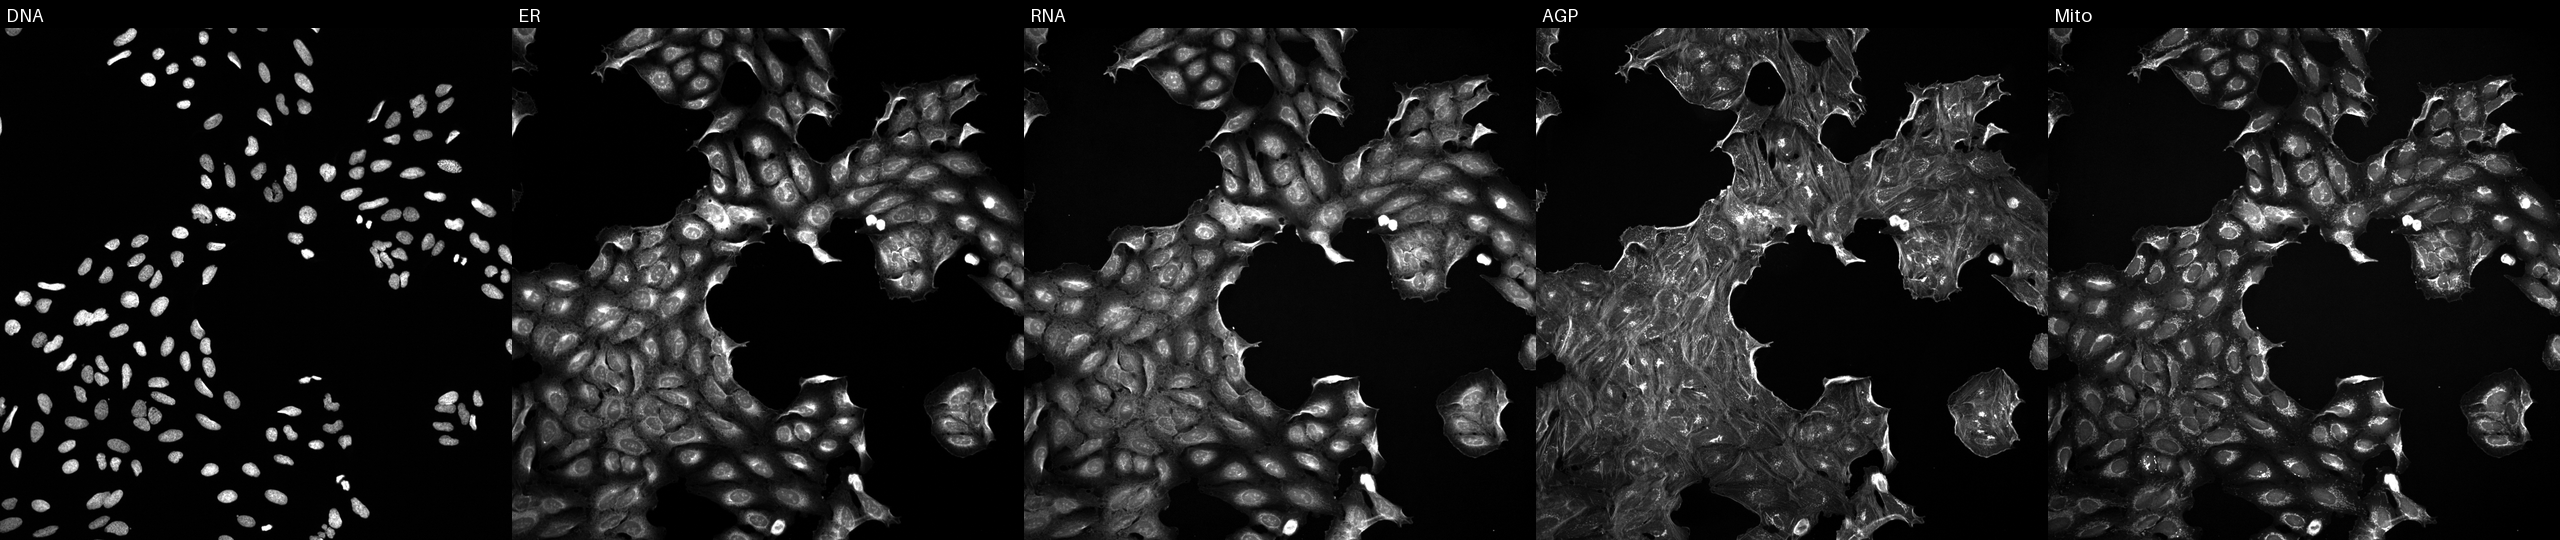
This image strip shows the five Cell Painting channels for a single field of U2OS cells exposed to a small-molecule compound (InChIKey DHMTURDWPRKSOA-UHFFFAOYSA-N) (JUMP id JCP2022_015955). From left to right: Hoechst 33342, concanavalin A, SYTO 14, phalloidin and WGA, MitoTracker.